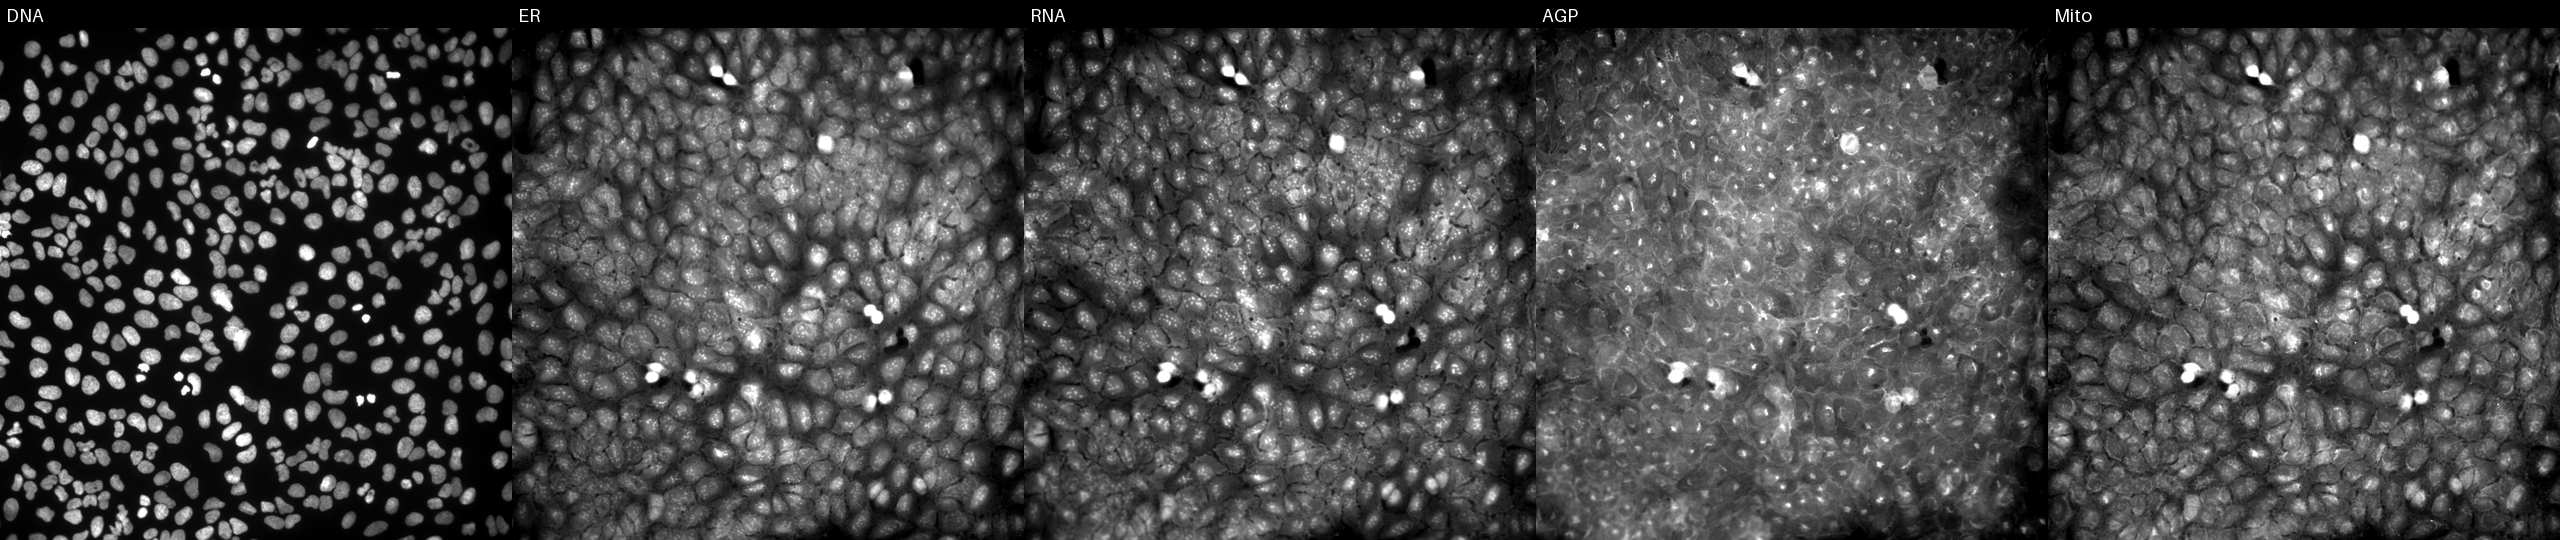
High-content fluorescence microscopy (Cell Painting). Cell line: U2OS. Perturbation: treated with a small-molecule compound (JUMP id JCP2022_080797). The five panels, left to right, show DNA, ER, RNA, AGP, and Mito.